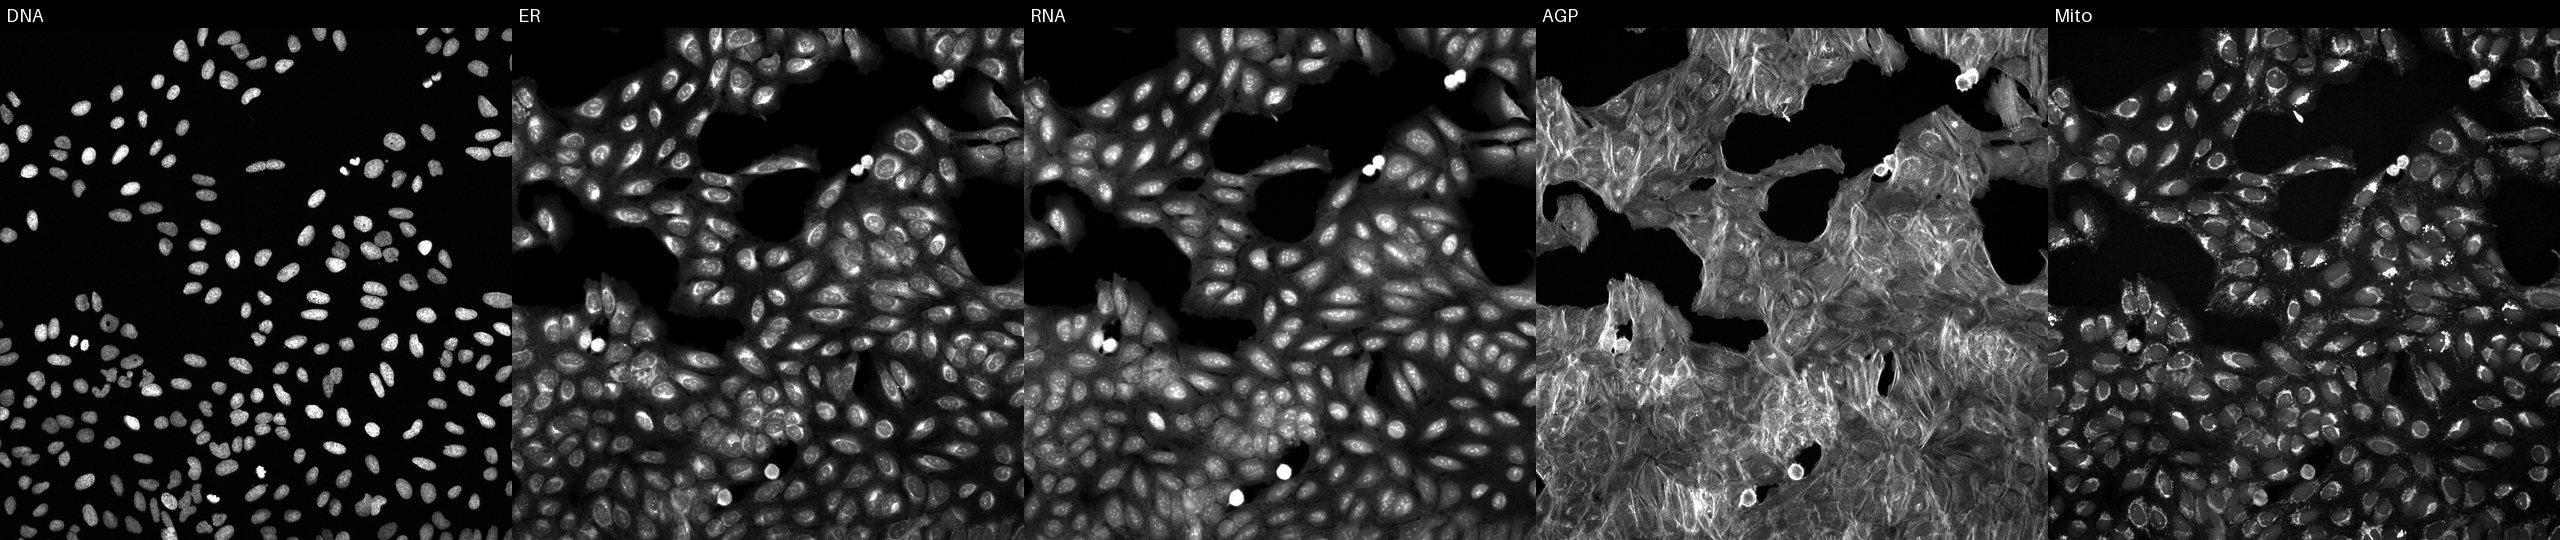
Five-channel Cell Painting image of U2OS cells exposed to a small-molecule compound (InChIKey OHDKCLJNOIAEBR-UHFFFAOYSA-N). Channels (left→right): Hoechst 33342, concanavalin A, SYTO 14, phalloidin and WGA, MitoTracker.